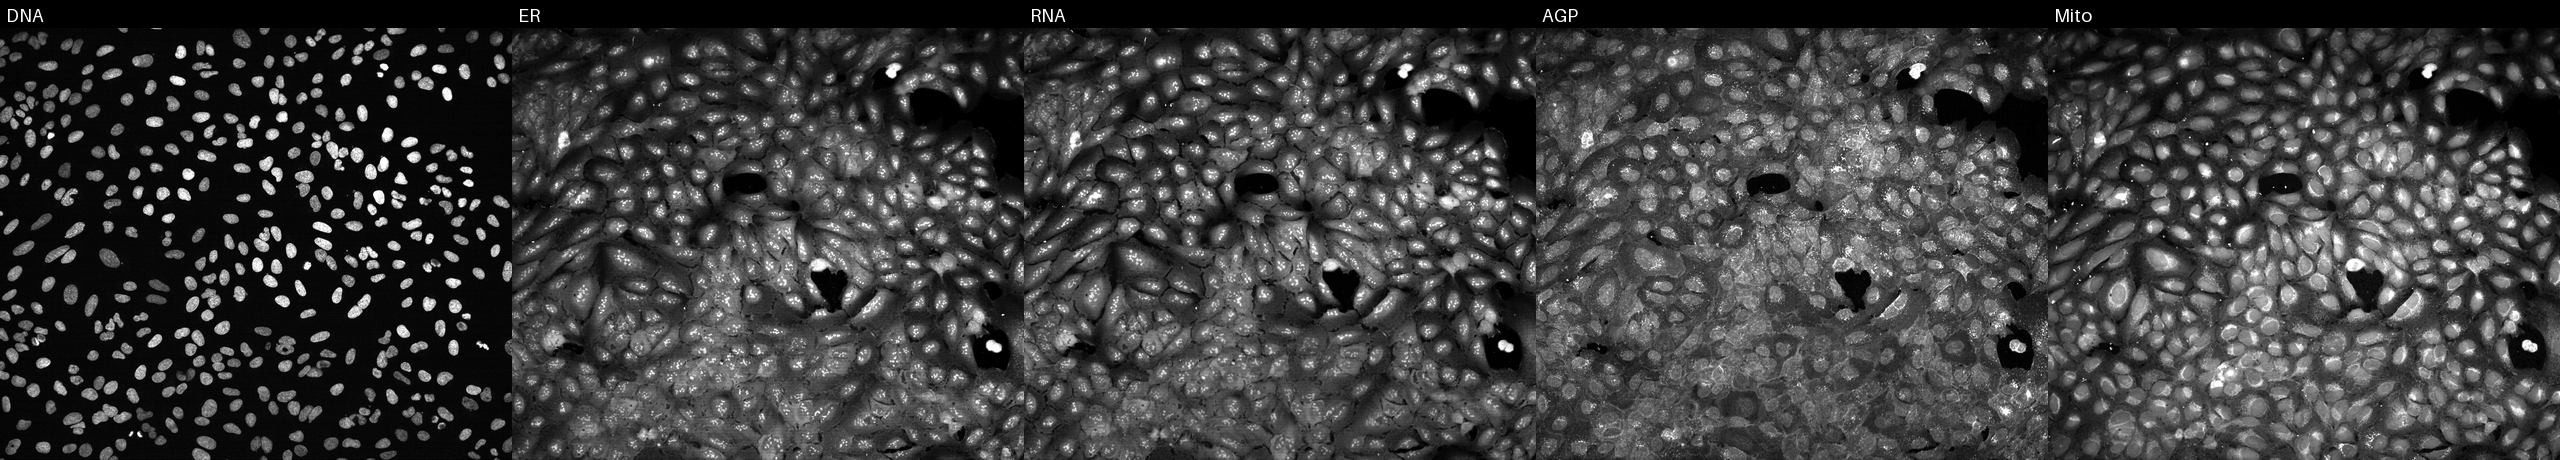
High-content fluorescence microscopy (Cell Painting). Cell line: U2OS. Perturbation: CRISPR-edited to disrupt EGLN3. The five panels, left to right, show DNA, ER, RNA, AGP, and Mito.